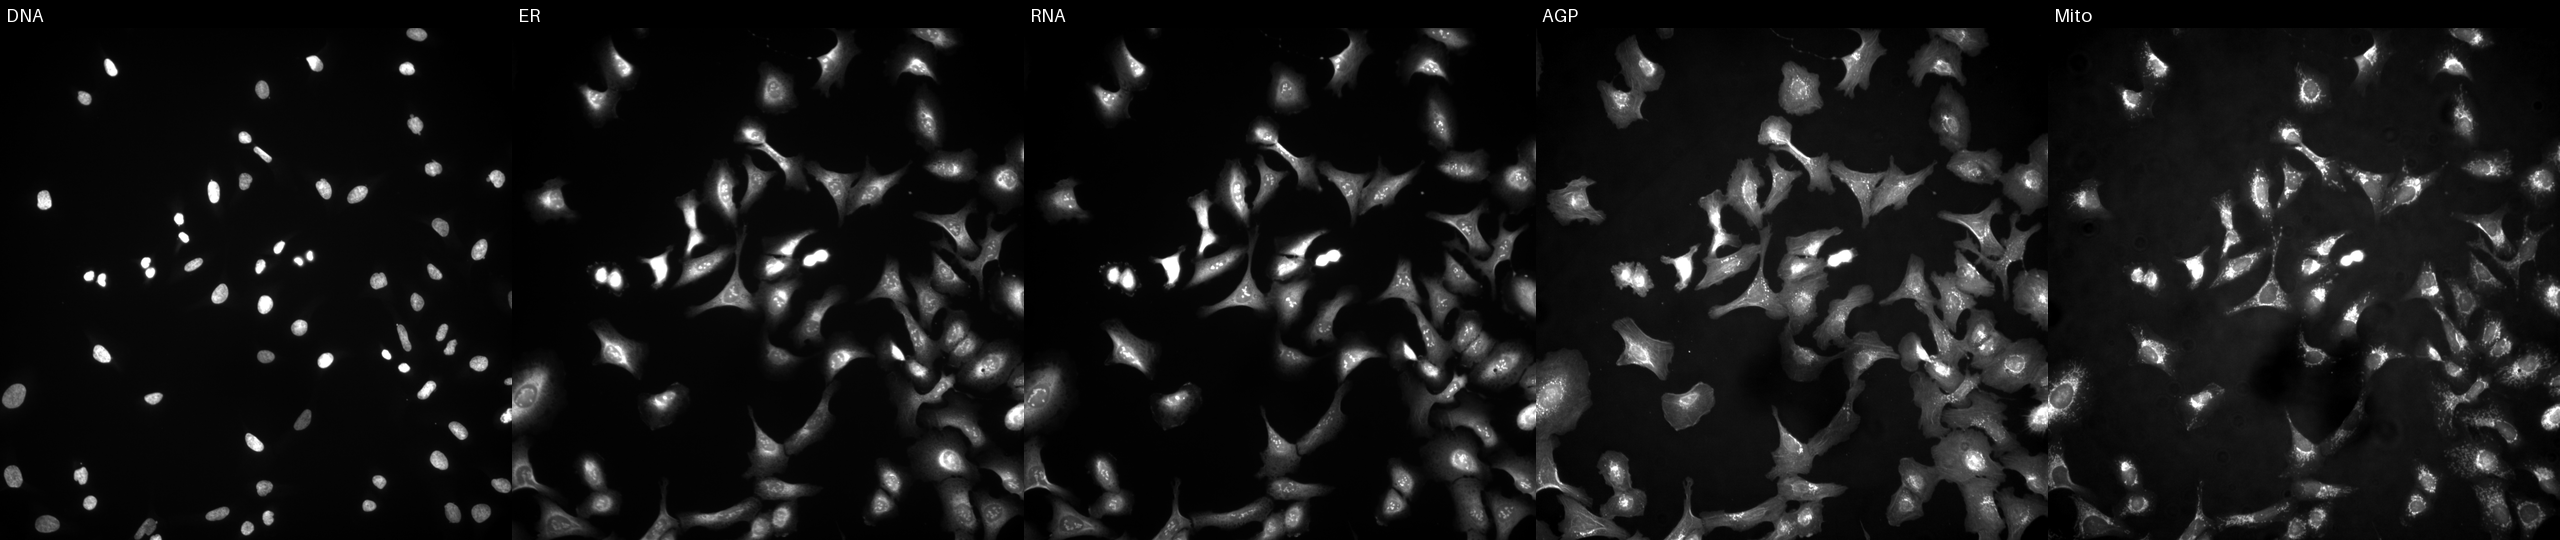
This image strip shows the five Cell Painting channels for a single field of U2OS cells with H2AB1 overexpressed (ORF). The five panels, left to right, show DNA, ER, RNA, AGP, and Mito.